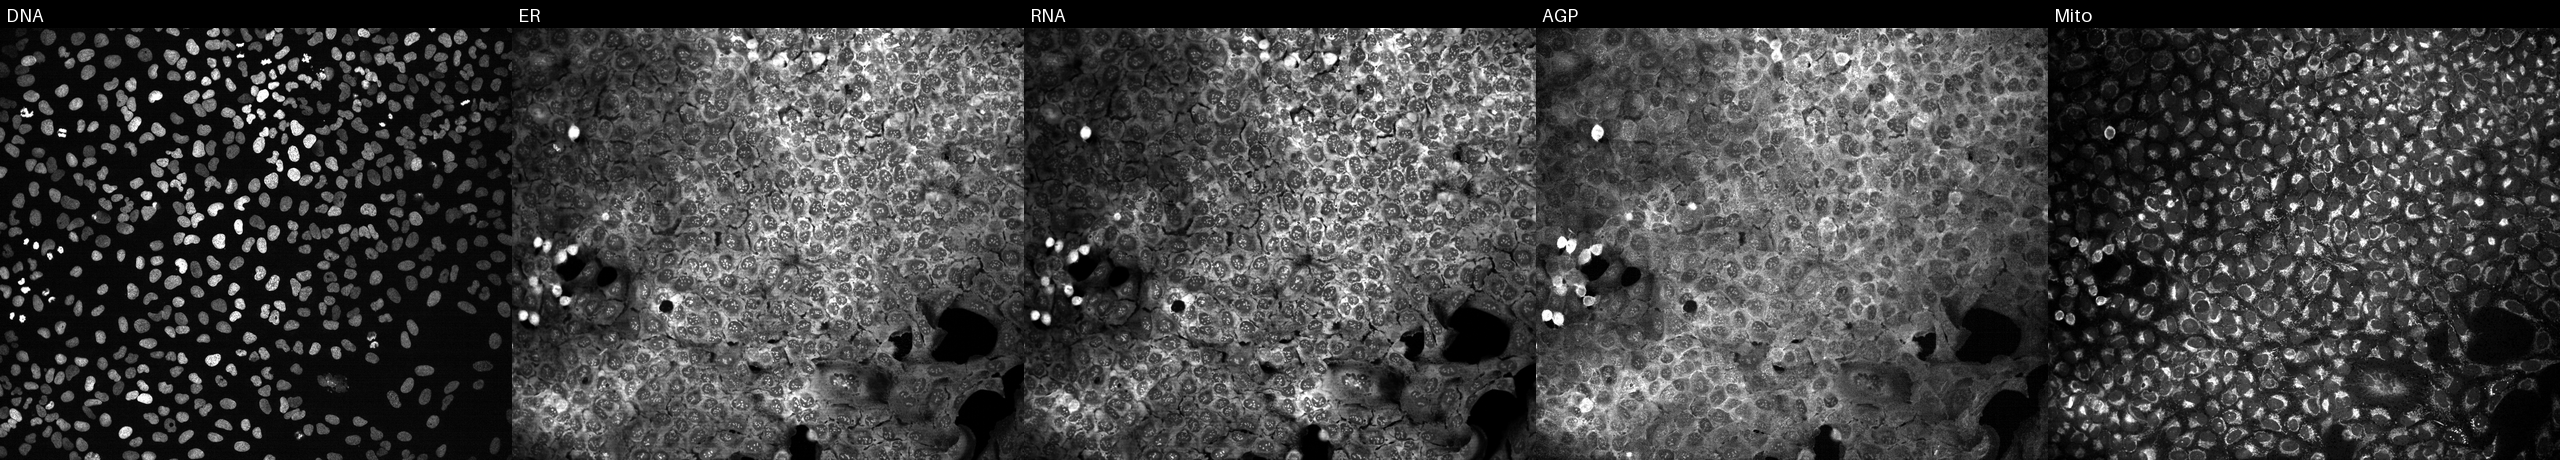
JUMP Cell Painting — CRISPR plate. U2OS cells treated with DMSO vehicle only (negative control) (JUMP id JCP2022_033924). Panels show, left to right, DNA (nuclei); ER (endoplasmic reticulum); RNA (nucleoli and cytoplasmic RNA); AGP (actin cytoskeleton, Golgi, and plasma membrane); Mito (mitochondria).